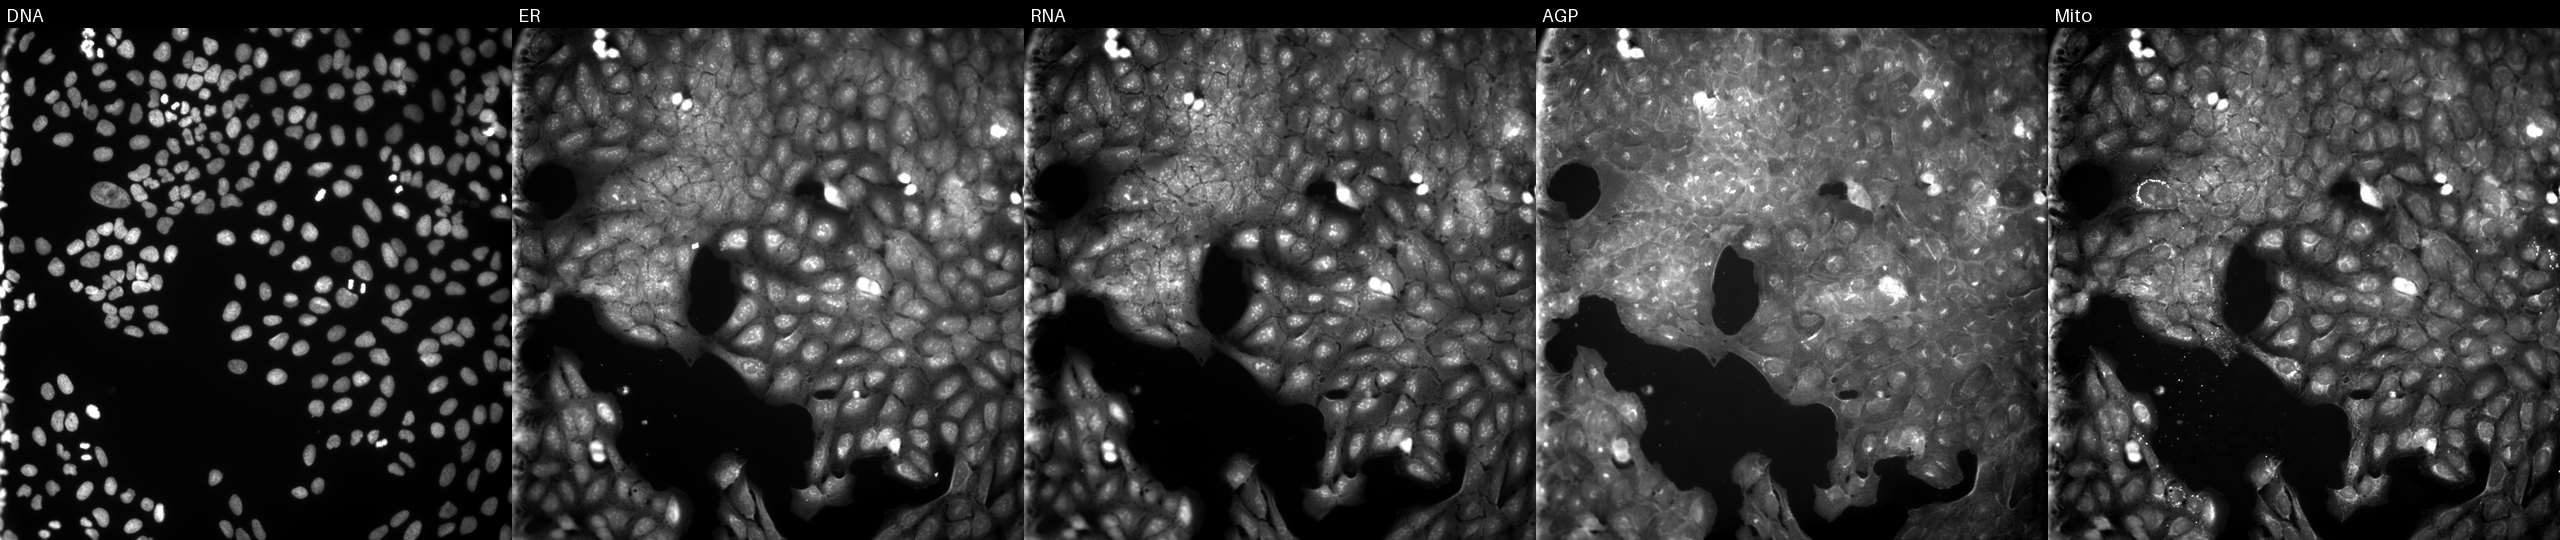
This image strip shows the five Cell Painting channels for a single field of U2OS cells exposed to a small-molecule compound (InChIKey DIEDUXLLQSEJIU-UHFFFAOYSA-N). Panels show, left to right, DNA, ER, RNA, AGP, and Mito.